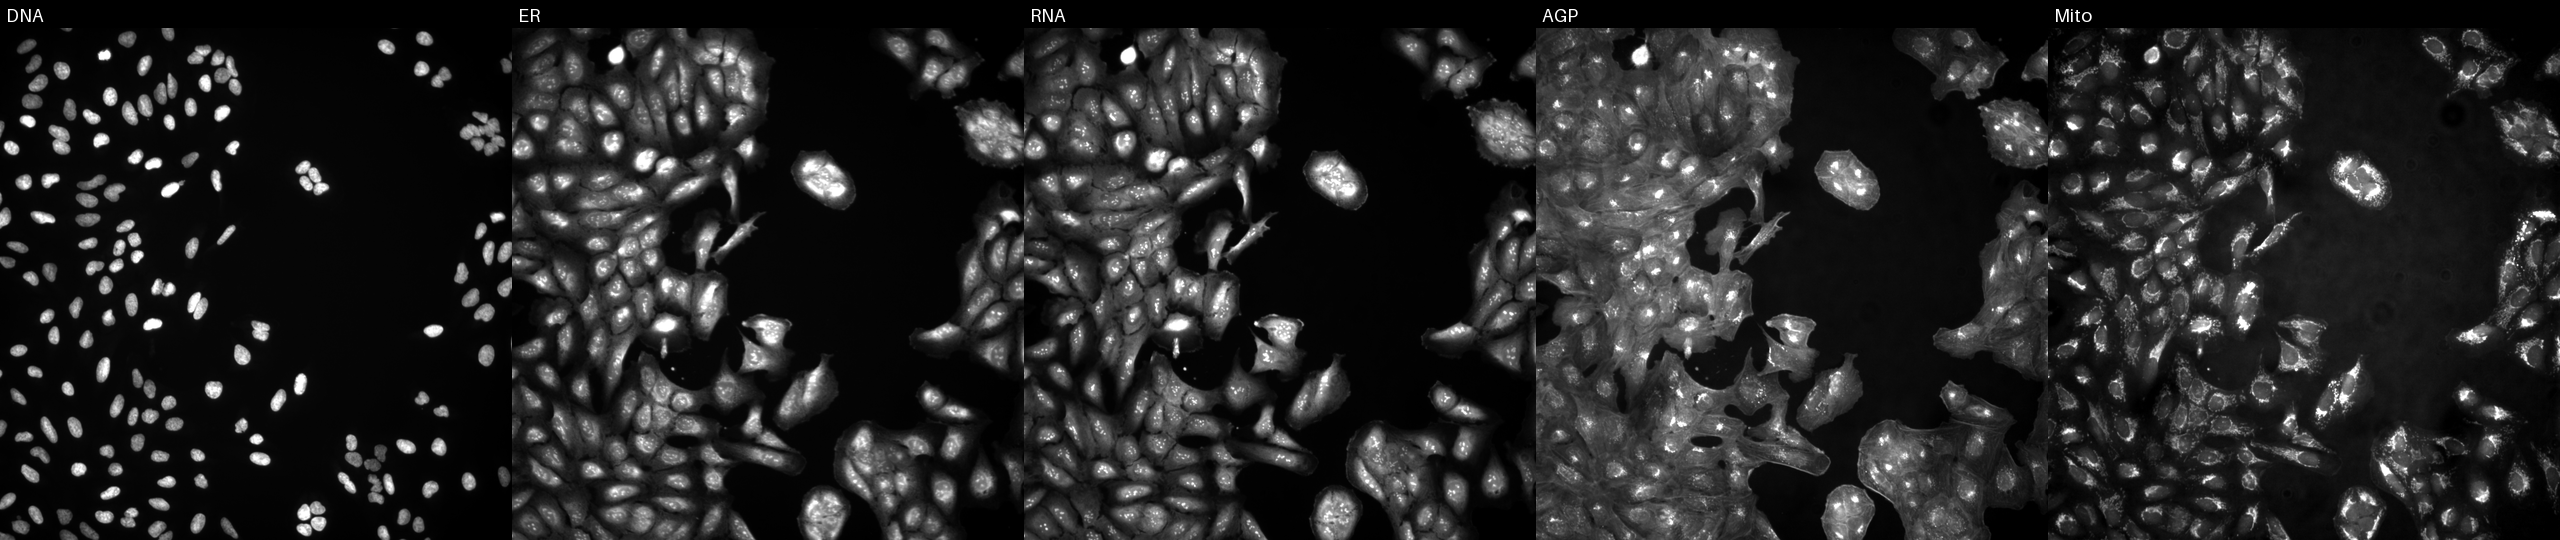
U2OS cells, Cell Painting assay, untreated (empty-well control). The five panels, left to right, show DNA (nuclei); ER (endoplasmic reticulum); RNA (nucleoli and cytoplasmic RNA); AGP (actin cytoskeleton, Golgi, and plasma membrane); Mito (mitochondria). Each panel is percentile-stretched 16-bit fluorescence. Source 4, plate BR00123946, well H14.